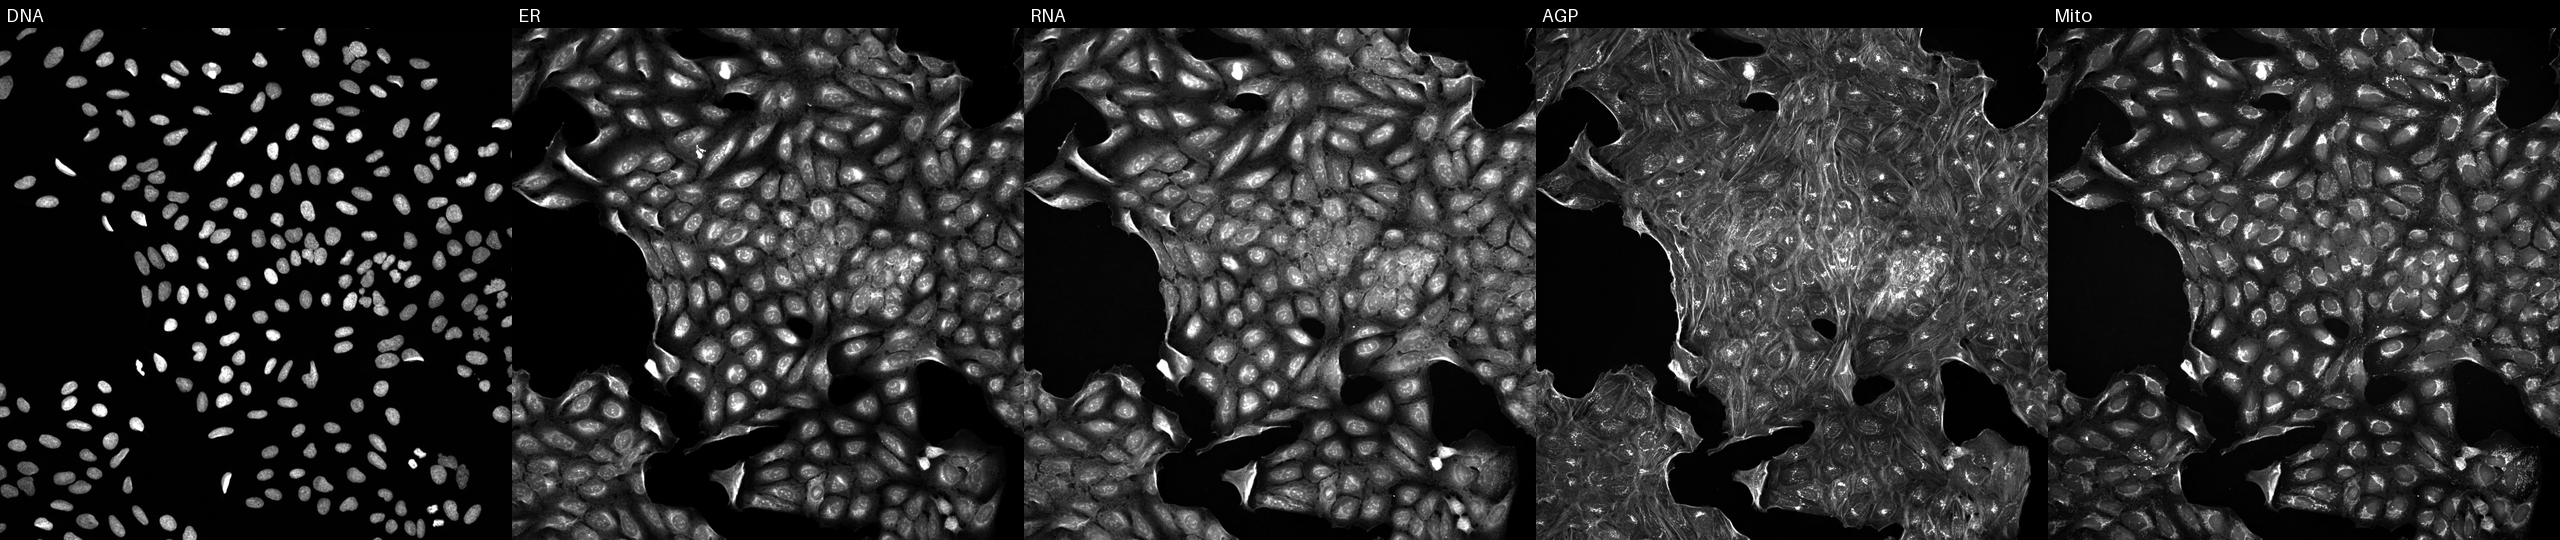
High-content fluorescence microscopy (Cell Painting). Cell line: U2OS. Perturbation: perturbed with a small-molecule compound (InChIKey RQVGFDBMONQTBC-UHFFFAOYSA-N) [SMILES: COc1cc2ncnc(Sc3nnc(C)s3)c2cc1OC]. From left to right: DNA (nuclei); ER (endoplasmic reticulum); RNA (nucleoli and cytoplasmic RNA); AGP (actin cytoskeleton, Golgi, and plasma membrane); Mito (mitochondria).